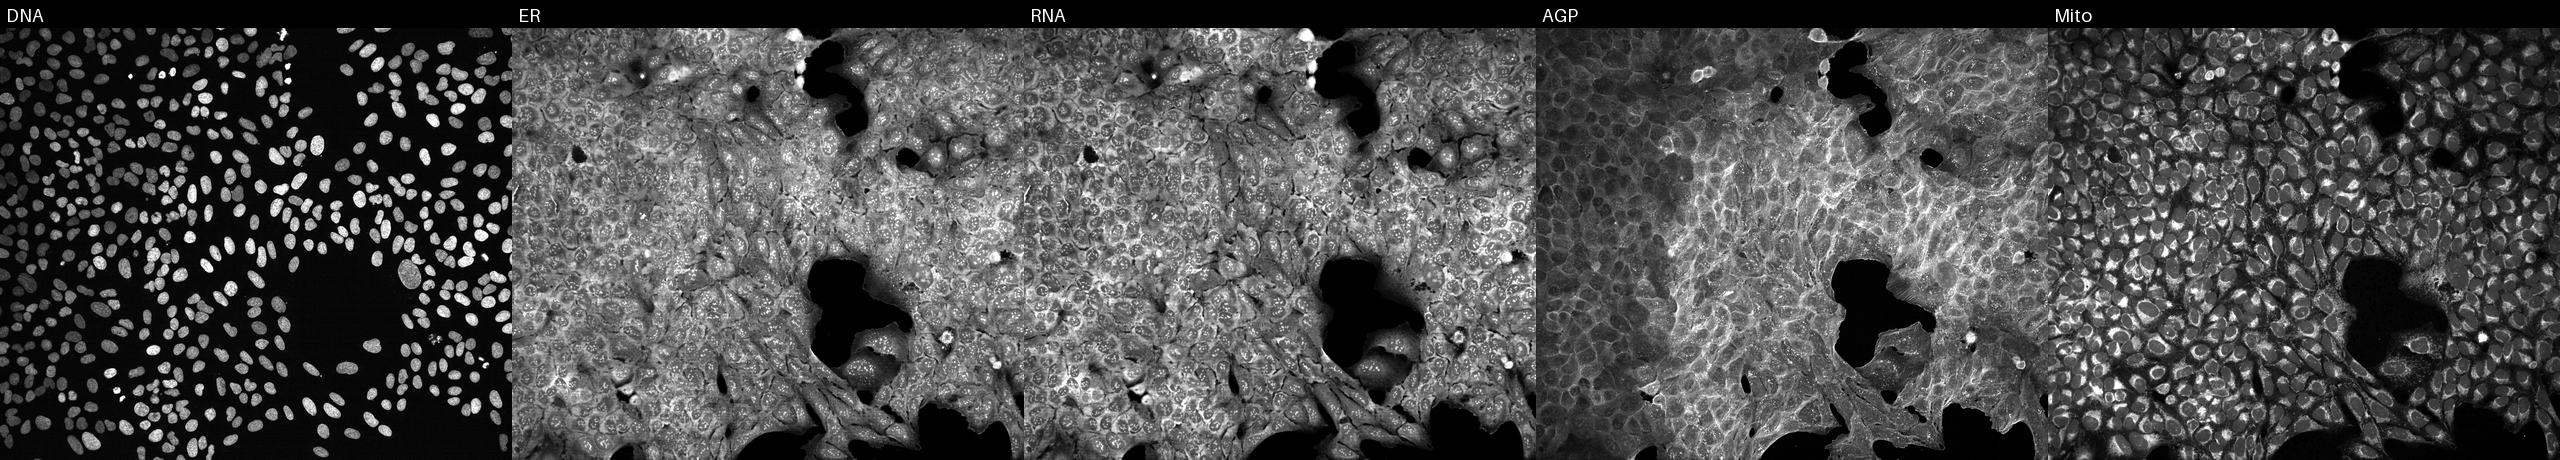
This image strip shows the five Cell Painting channels for a single field of U2OS cells exposed to the positive-control compound dexamethasone (JUMP id JCP2022_025848). Panels show, left to right, Hoechst 33342, concanavalin A, SYTO 14, phalloidin and WGA, MitoTracker. Source 13, plate CP-CC9-R6-19, well G24.